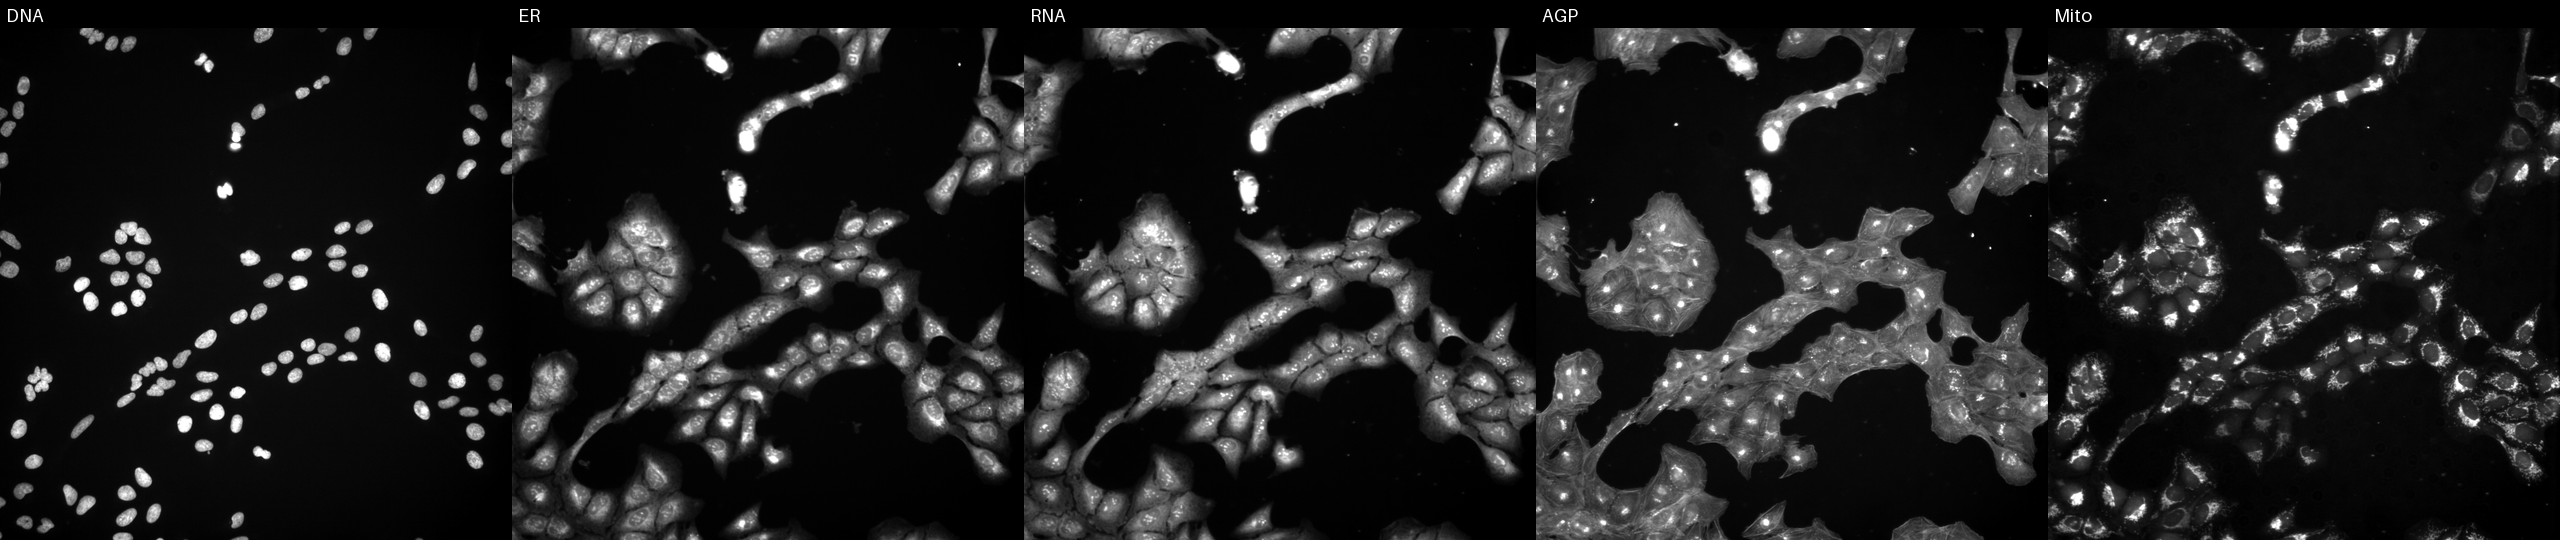
Five-channel Cell Painting image of U2OS cells untreated (empty-well control) (JUMP id JCP2022_999999). Channels (left→right): DNA, ER, RNA, AGP, and Mito.